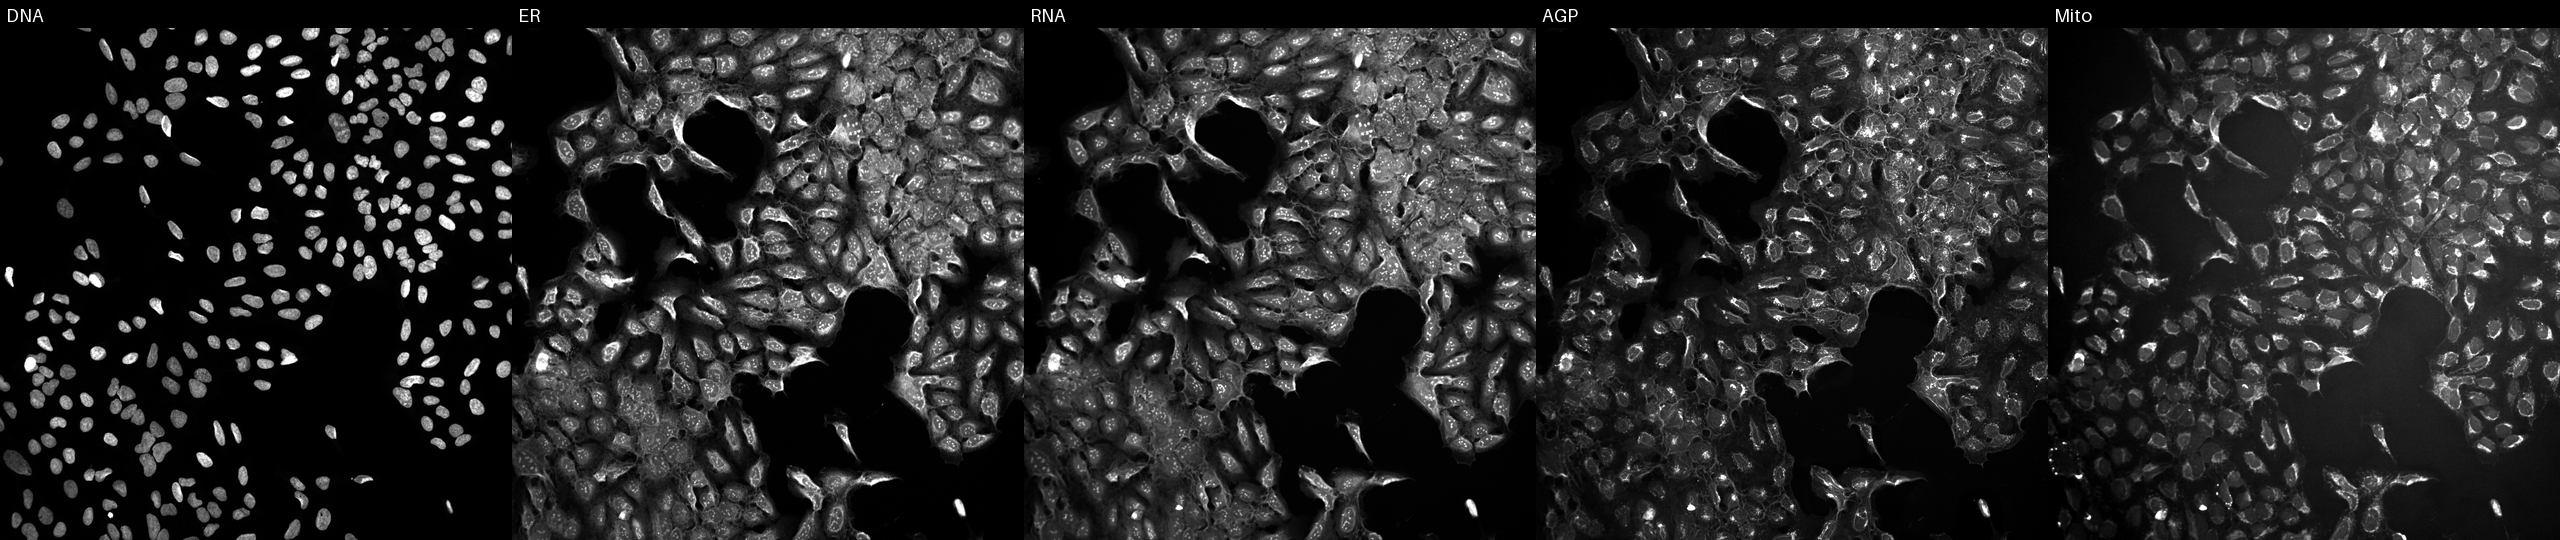
This image strip shows the five Cell Painting channels for a single field of U2OS cells perturbed with a small-molecule compound (JUMP id JCP2022_059103). Panels show, left to right, DNA, ER, RNA, AGP, and Mito. Source 10, plate Dest210803-153958, well O24.